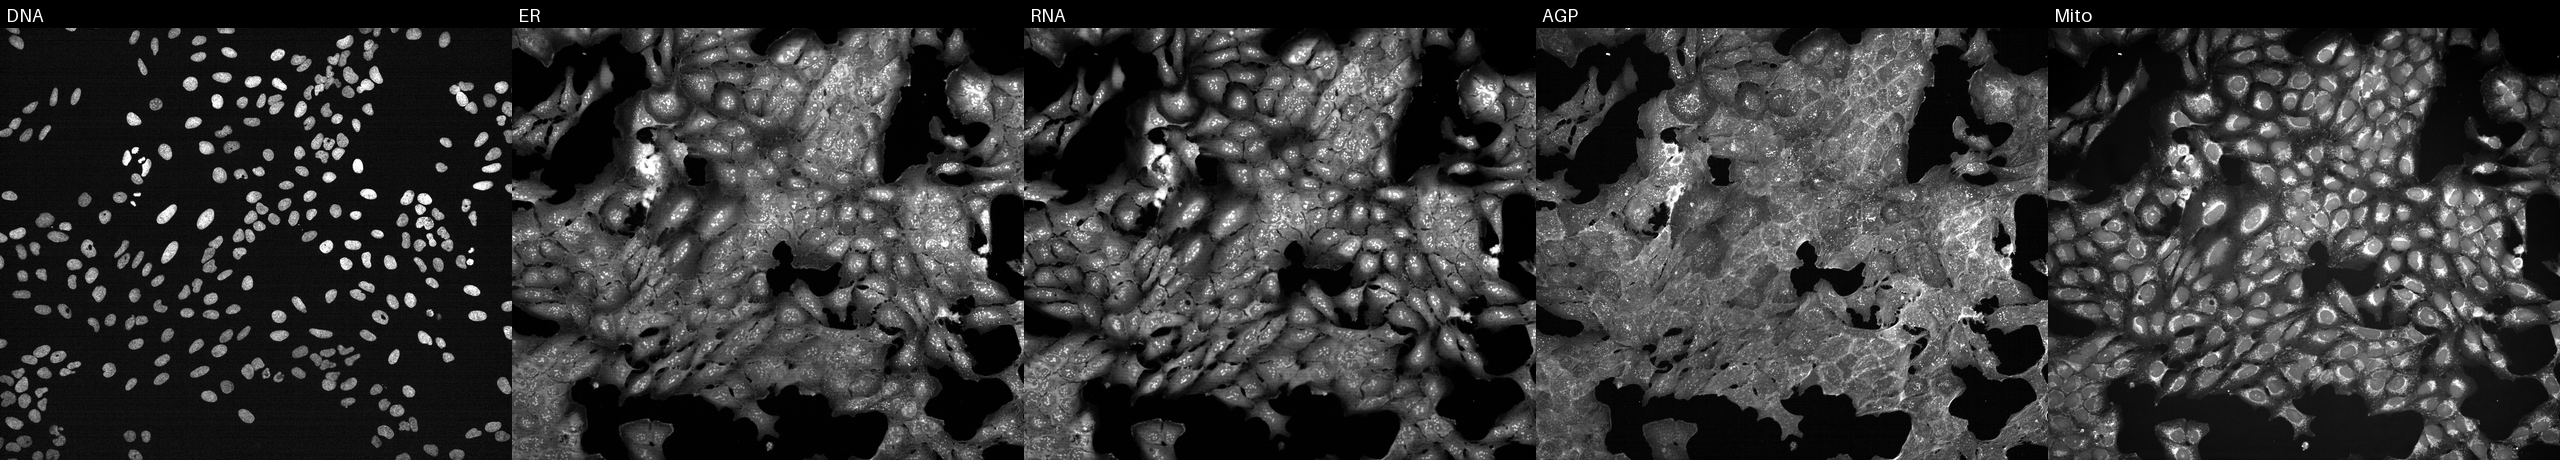
JUMP Cell Painting — TARGET2 plate. U2OS cells treated with a small-molecule compound (InChIKey OAVGBZOFDPFGPJ-UHFFFAOYSA-N) (JUMP id JCP2022_062592). Channels (left→right): DNA, ER, RNA, AGP, and Mito.